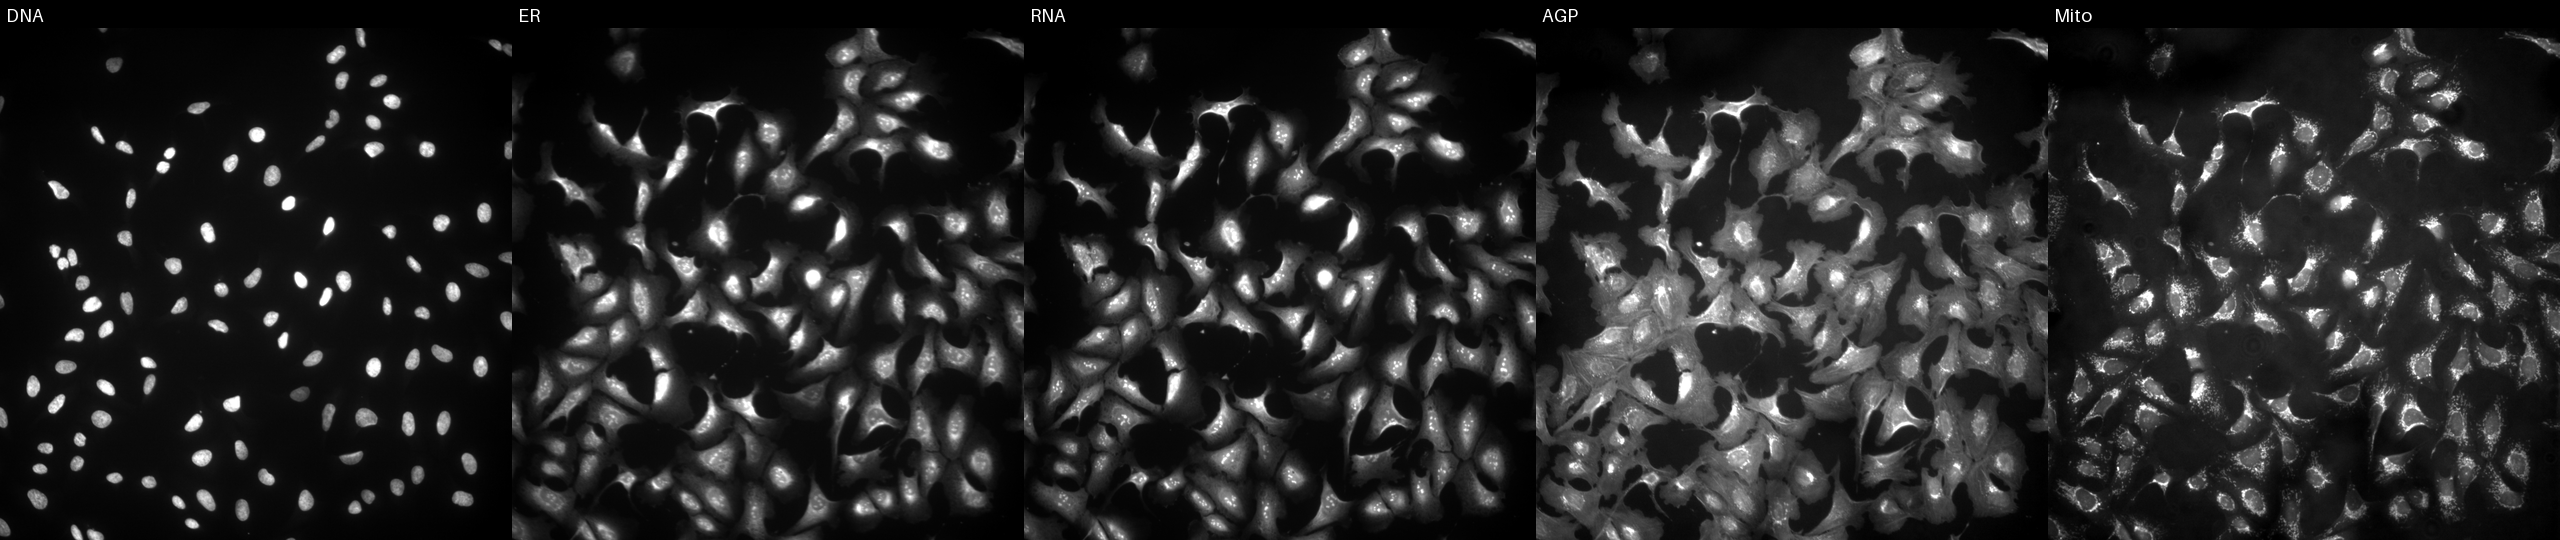
JUMP Cell Painting — ORF plate. U2OS cells transduced with an ORF construct for DCAF12L1. From left to right: DNA, ER, RNA, AGP, and Mito.